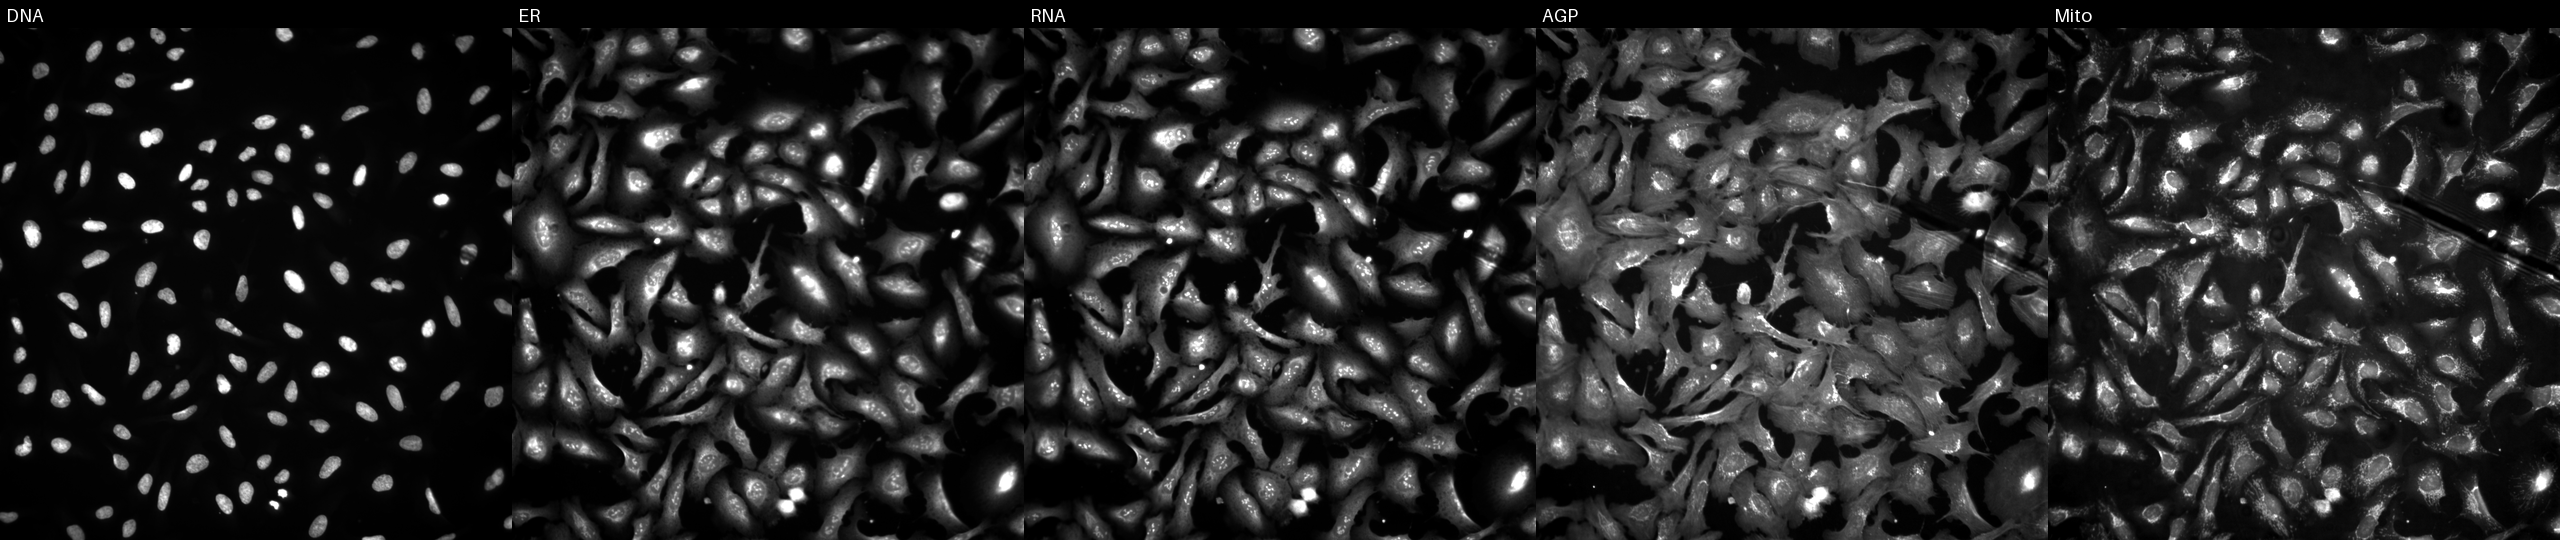
High-content fluorescence microscopy (Cell Painting). Cell line: U2OS. Perturbation: transduced with an ORF construct for PIK3CG (JUMP id JCP2022_913788). The five panels, left to right, show Hoechst 33342, concanavalin A, SYTO 14, phalloidin and WGA, MitoTracker.